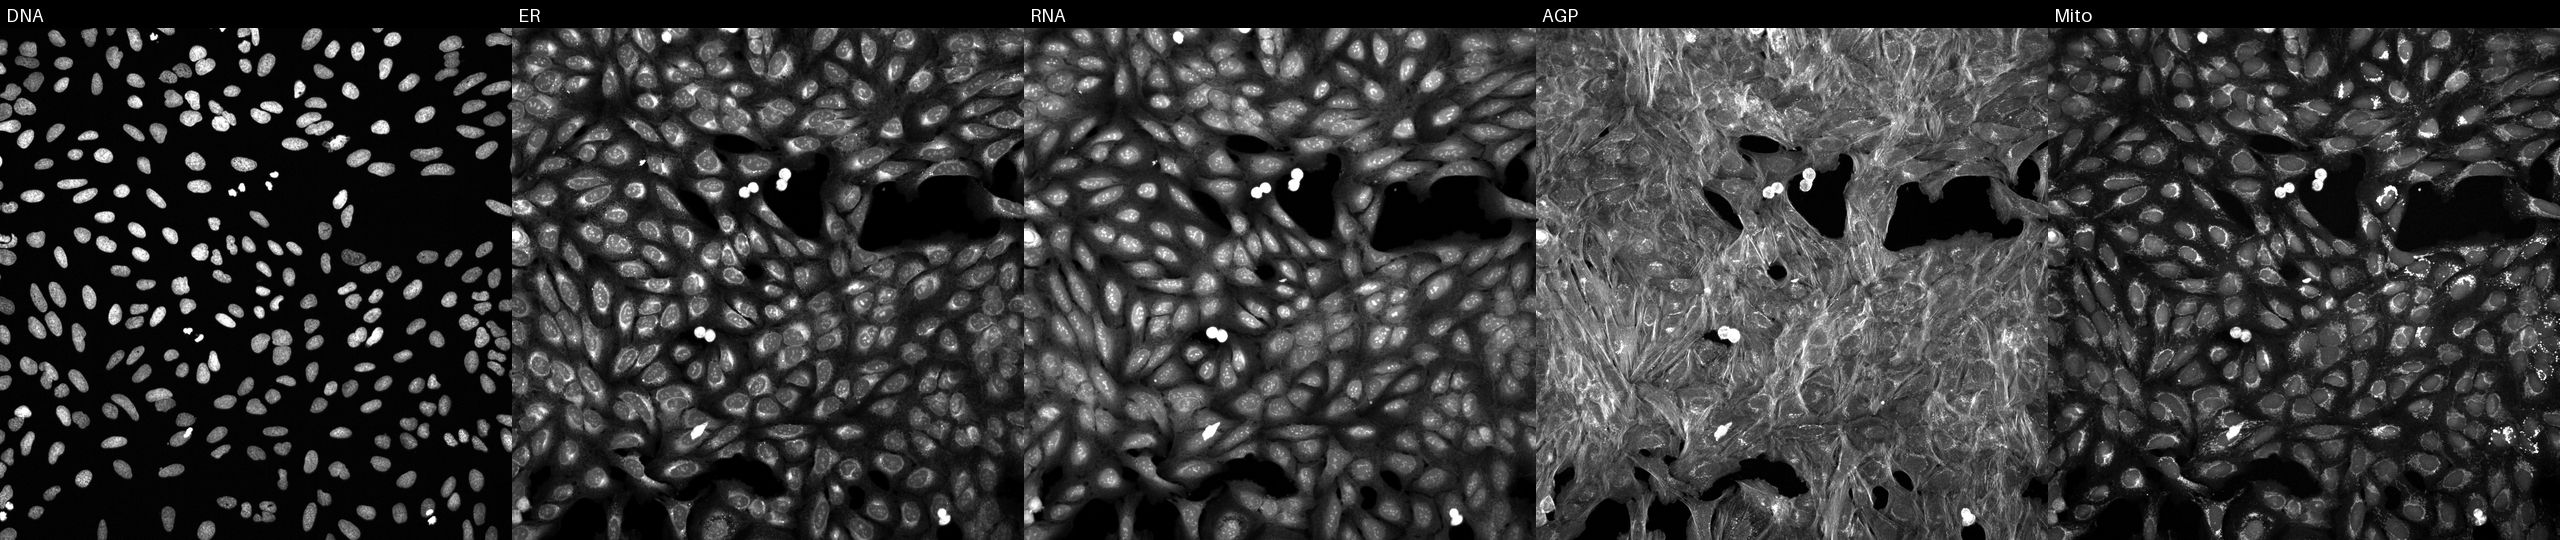
JUMP Cell Painting — TARGET2 plate. U2OS cells perturbed with a small-molecule compound (InChIKey XDJCLCLBSGGNKS-UHFFFAOYSA-N) (JUMP id JCP2022_102936). The five panels, left to right, show DNA (nuclei); ER (endoplasmic reticulum); RNA (nucleoli and cytoplasmic RNA); AGP (actin cytoskeleton, Golgi, and plasma membrane); Mito (mitochondria).